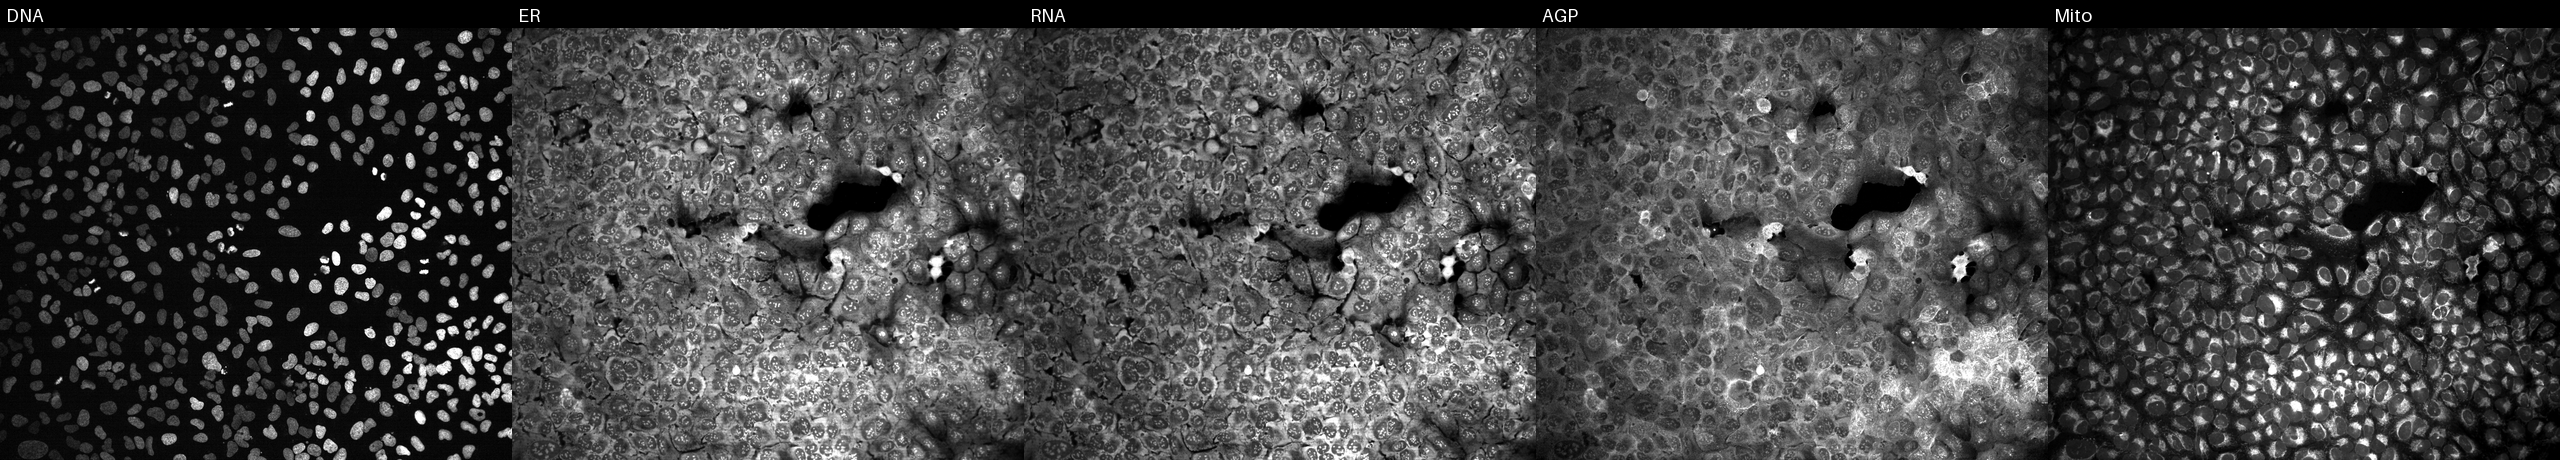
Channels (left→right): DNA (nuclei); ER (endoplasmic reticulum); RNA (nucleoli and cytoplasmic RNA); AGP (actin cytoskeleton, Golgi, and plasma membrane); Mito (mitochondria). U2OS osteosarcoma cells with MARCKS knocked out by CRISPR. Cell Painting assay, JUMP-CP dataset.